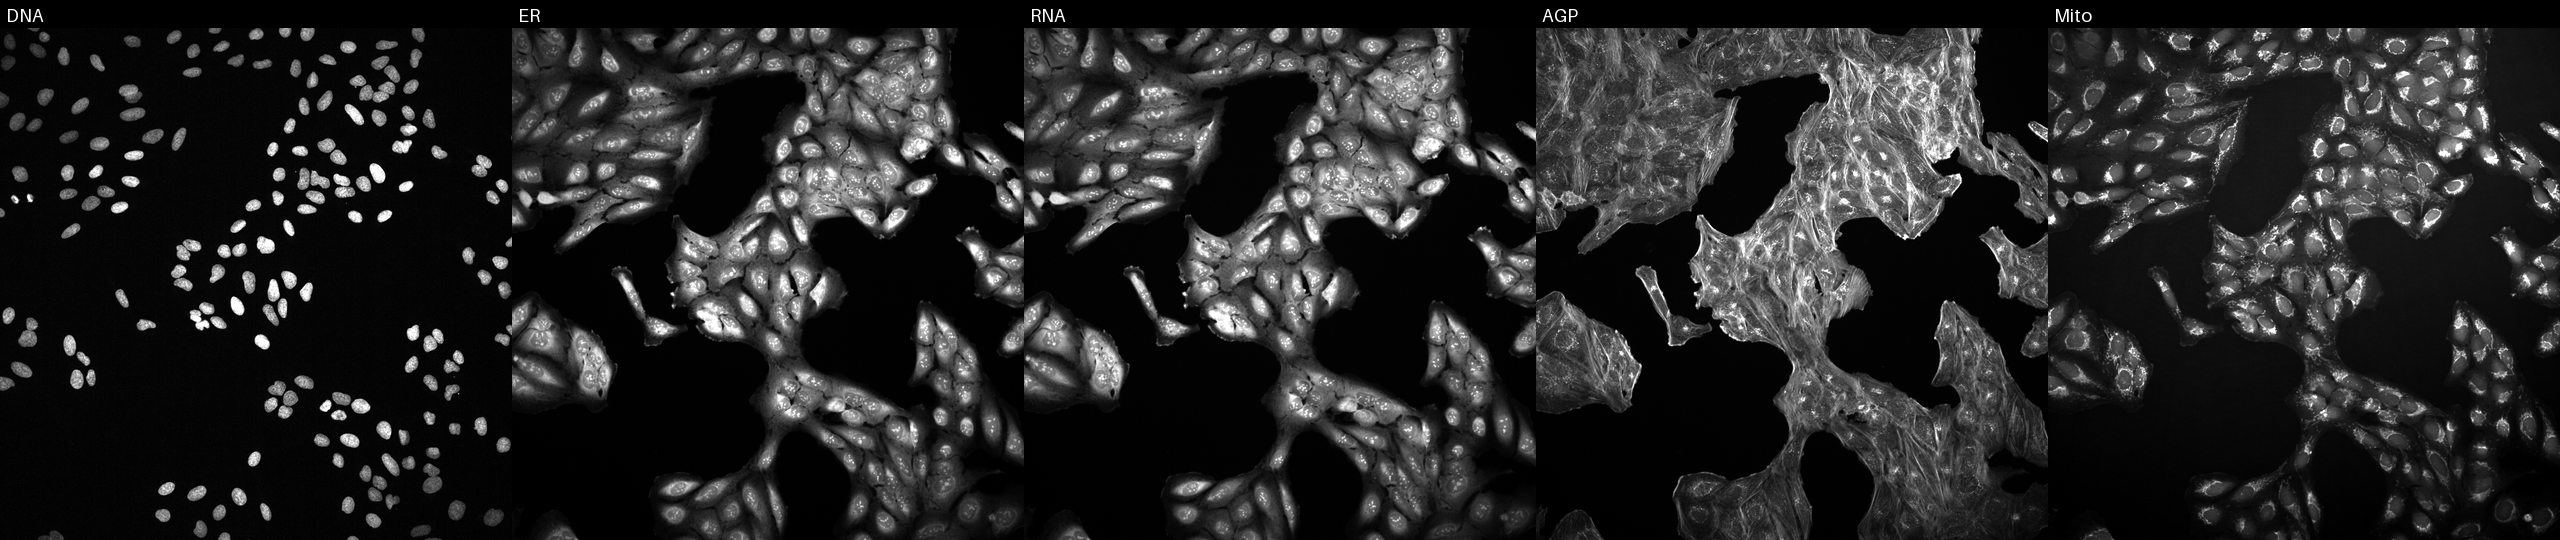
This image strip shows the five Cell Painting channels for a single field of U2OS cells perturbed with a small-molecule compound (InChIKey GCUCIFQCGJIRNT-UHFFFAOYSA-N). Channels (left→right): DNA (nuclei); ER (endoplasmic reticulum); RNA (nucleoli and cytoplasmic RNA); AGP (actin cytoskeleton, Golgi, and plasma membrane); Mito (mitochondria). Source 2, plate 1053597936, well C07.